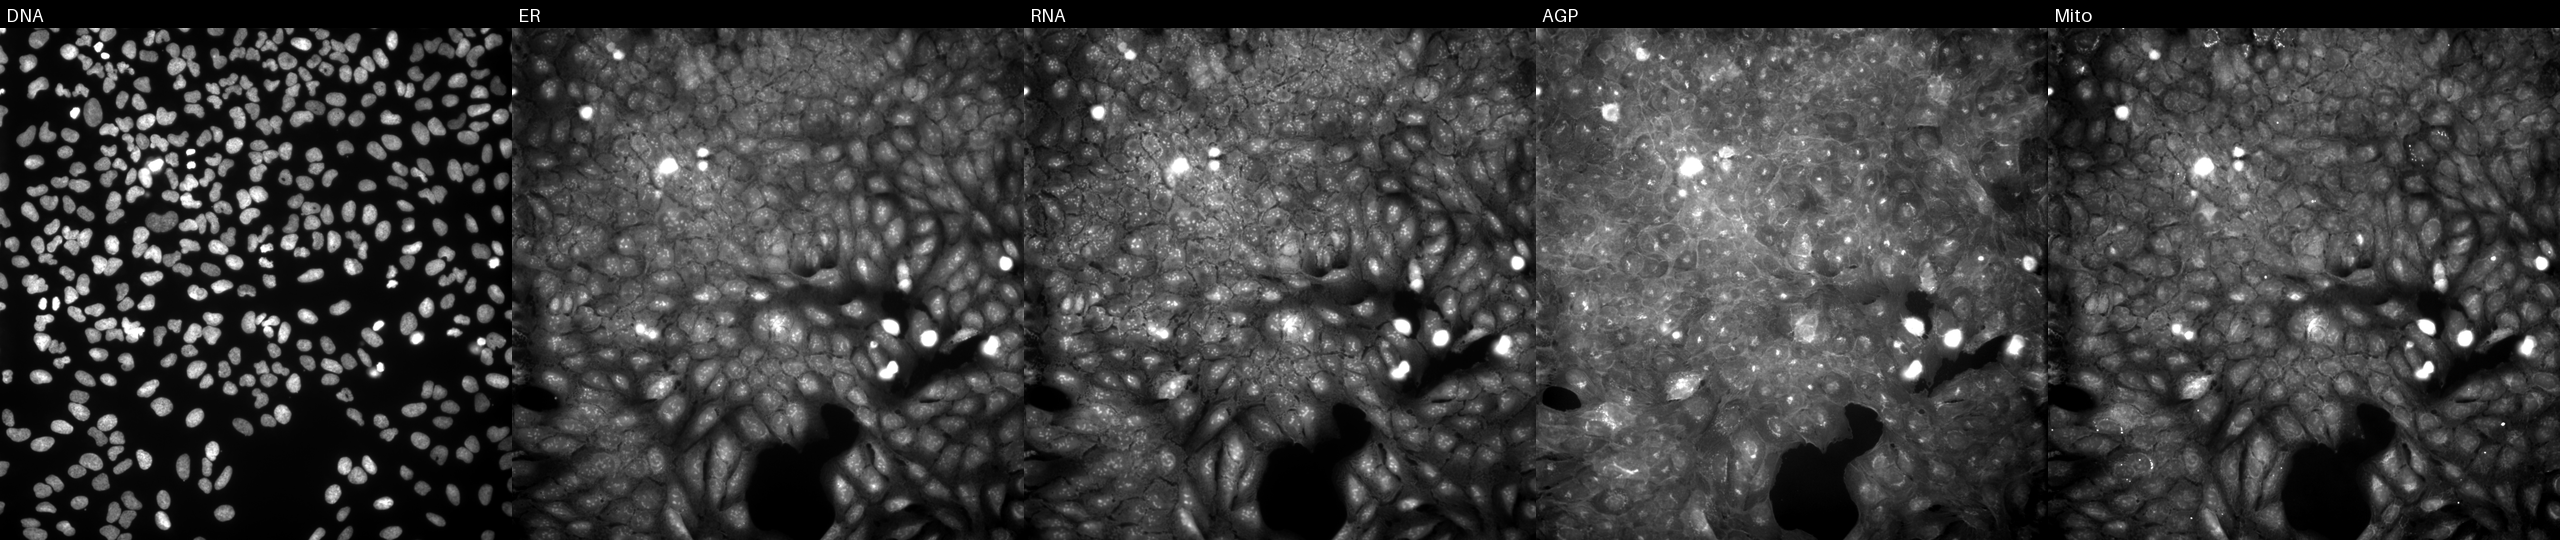
This image strip shows the five Cell Painting channels for a single field of U2OS cells treated with a small-molecule compound [SMILES: O=C(NCC1NCCc2ccccc21)C1CCCCC1] (JUMP id JCP2022_062424). Channels (left→right): DNA (nuclei); ER (endoplasmic reticulum); RNA (nucleoli and cytoplasmic RNA); AGP (actin cytoskeleton, Golgi, and plasma membrane); Mito (mitochondria). Source 9, plate GR00003381, well O19.